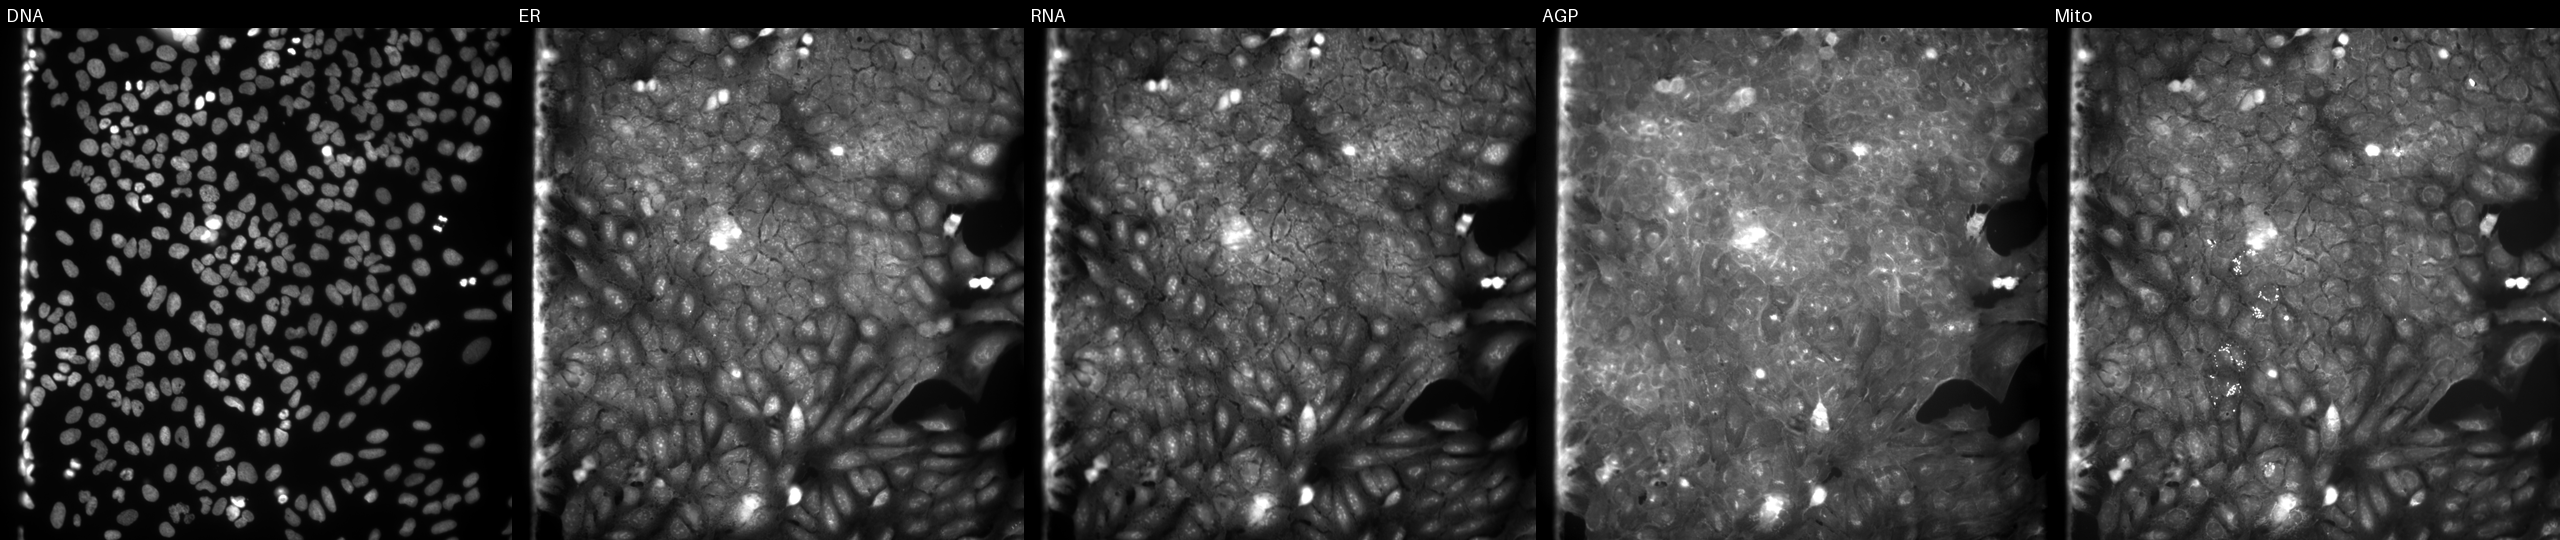
Channels (left→right): Hoechst 33342, concanavalin A, SYTO 14, phalloidin and WGA, MitoTracker. U2OS osteosarcoma cells exposed to a small-molecule compound (InChIKey DBUQWANJMOJQOT-UHFFFAOYSA-N) [SMILES: O=C(NN=c1cccc[nH]1)C(=O)NNS(=O)(=O)c1ccc(Cl)cc1] (JUMP id JCP2022_014901). Cell Painting assay, JUMP-CP dataset.